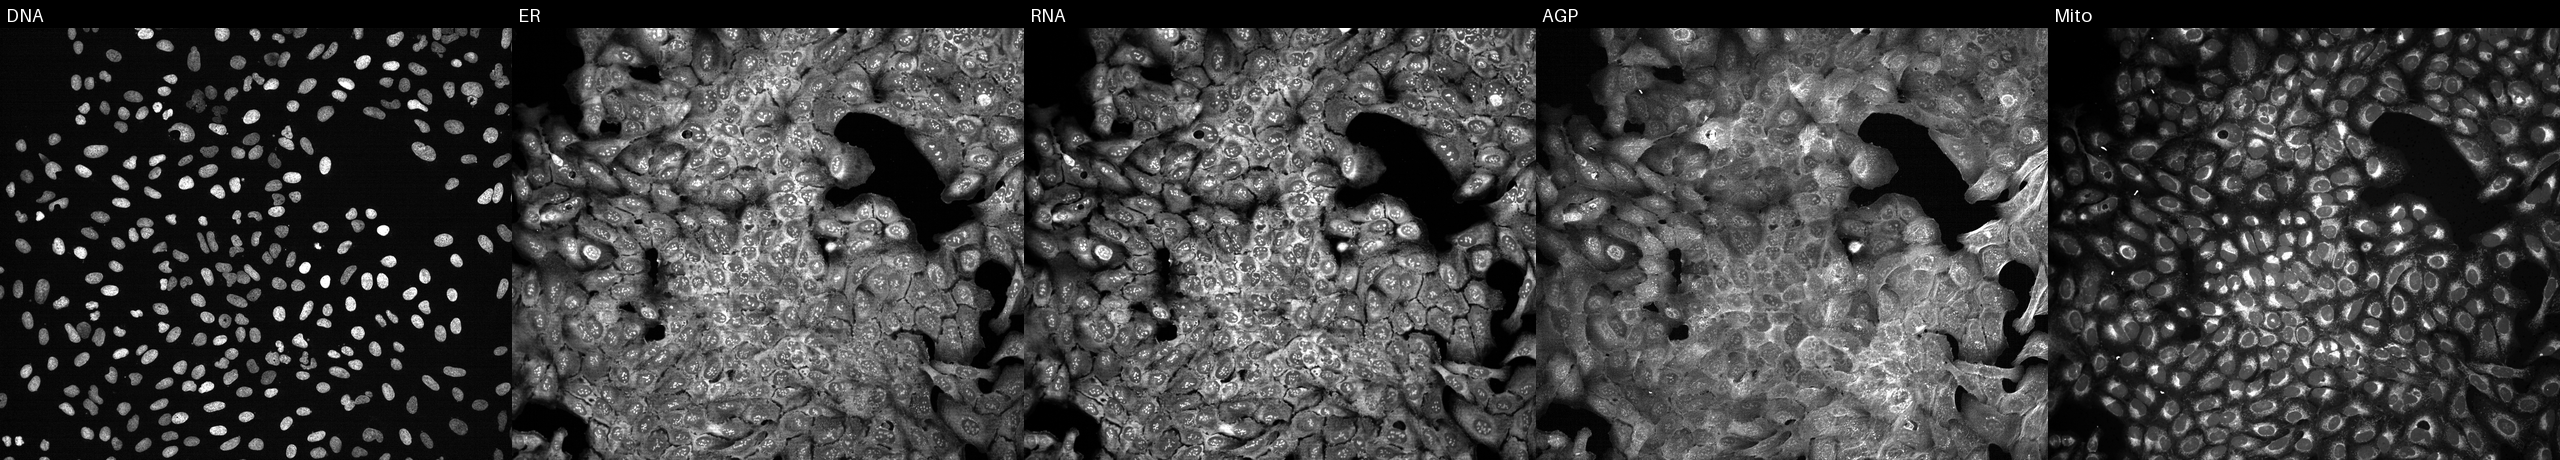
Channels (left→right): Hoechst 33342, concanavalin A, SYTO 14, phalloidin and WGA, MitoTracker. U2OS osteosarcoma cells with PPIL4 knocked out by CRISPR. Cell Painting assay, JUMP-CP dataset.